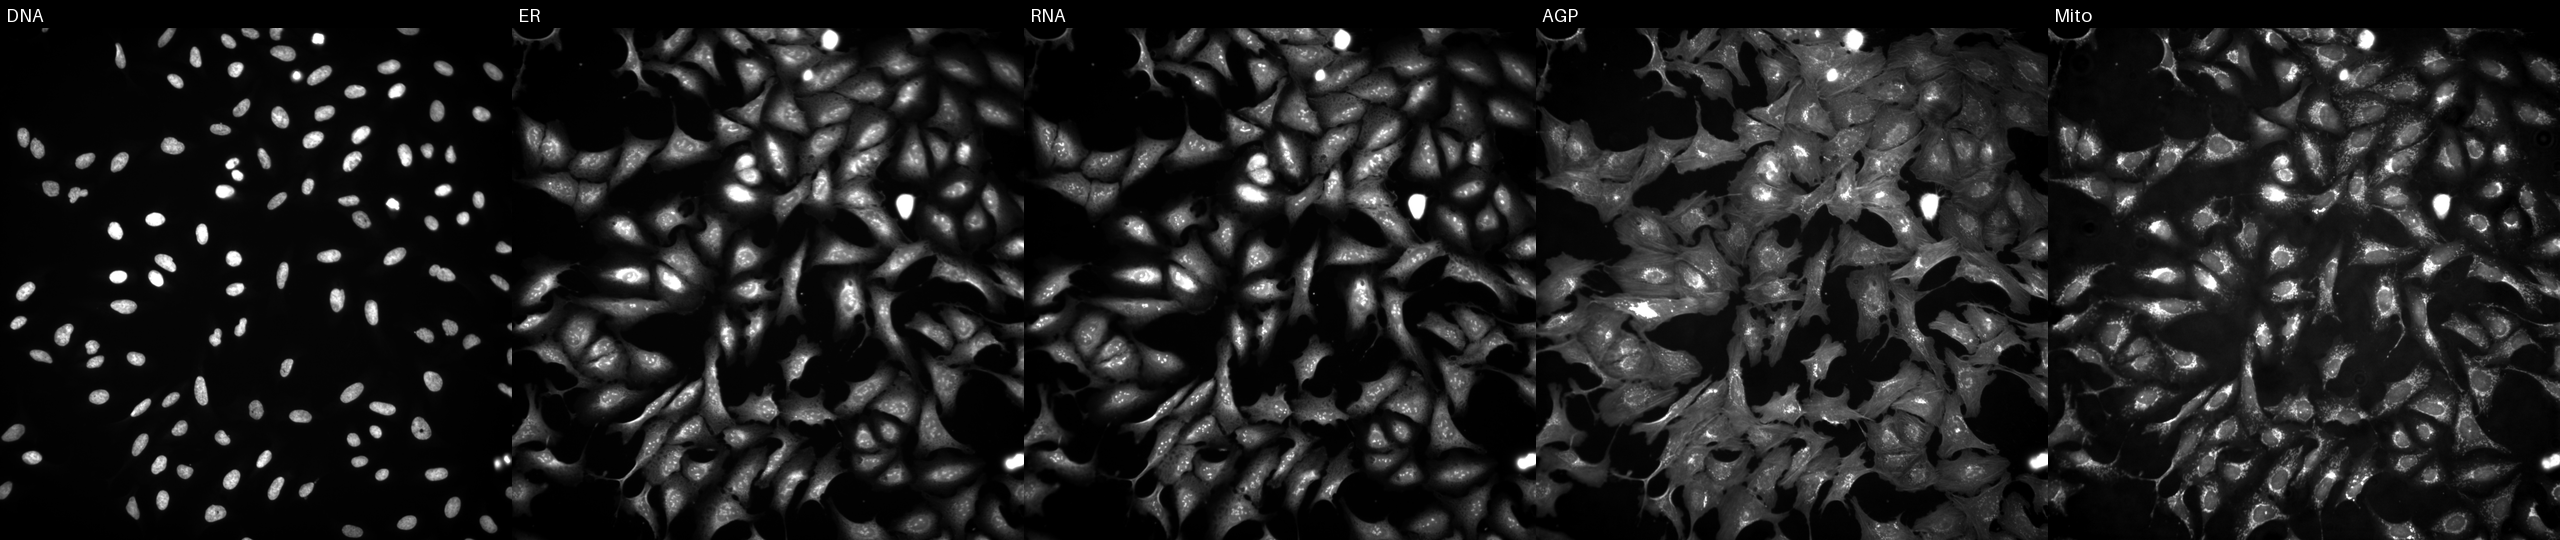
U2OS cells, Cell Painting assay, overexpressing NTRK3 via ORF transduction (JUMP id JCP2022_913748). Panels show, left to right, Hoechst 33342, concanavalin A, SYTO 14, phalloidin and WGA, MitoTracker. Each panel is percentile-stretched 16-bit fluorescence. Source 4, plate BR00123945, well E18.